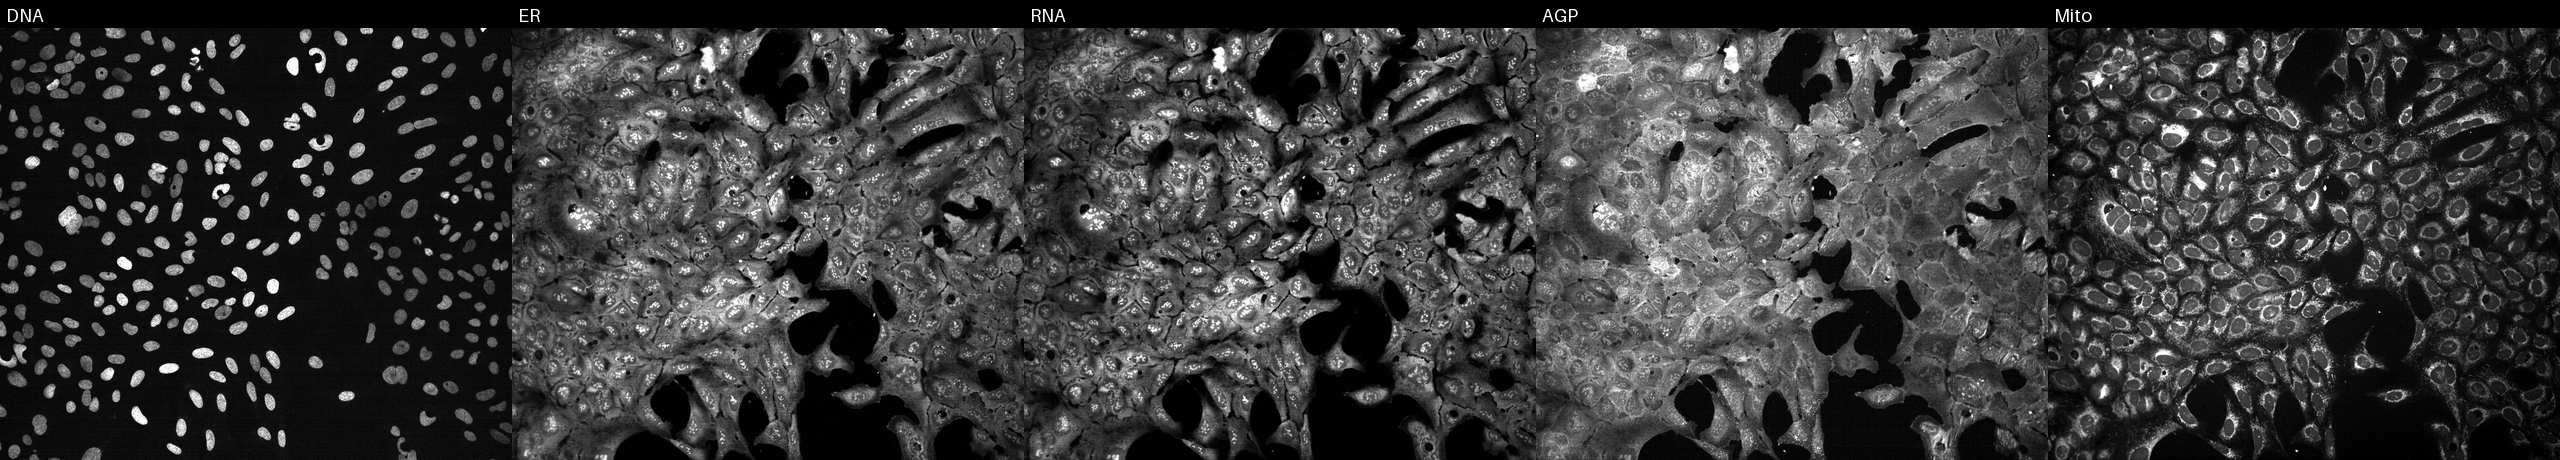
High-content fluorescence microscopy (Cell Painting). Cell line: U2OS. Perturbation: following CRISPR knockout of PHYHD1. Channels (left→right): Hoechst 33342, concanavalin A, SYTO 14, phalloidin and WGA, MitoTracker.